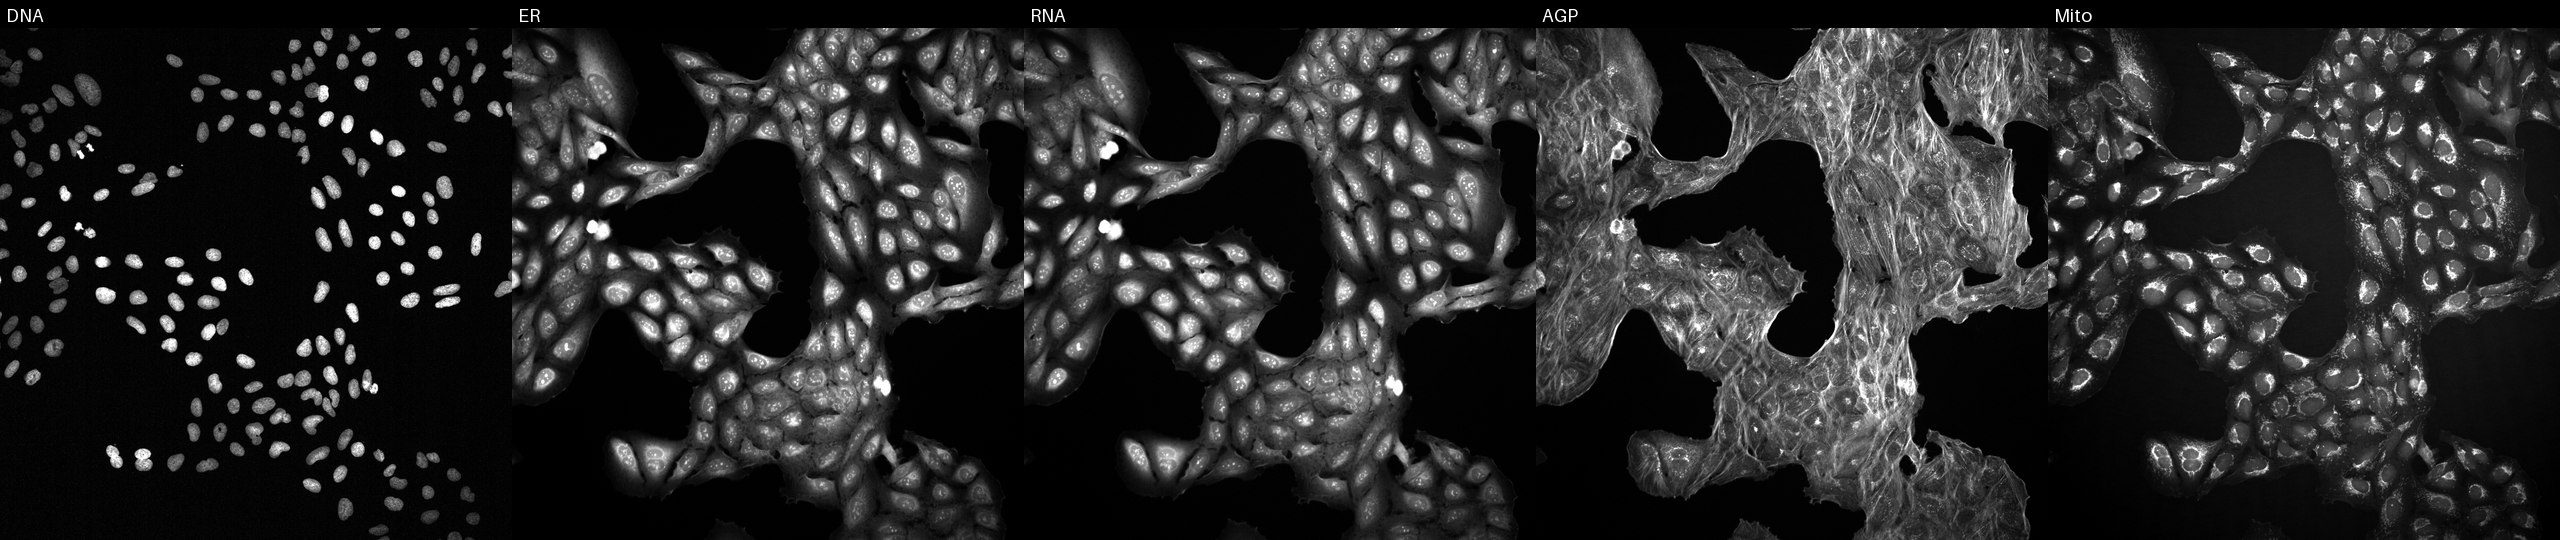
JUMP Cell Painting — COMPOUND plate. U2OS cells with an unidentified perturbation (not annotated in JUMP metadata). Channels (left→right): DNA, ER, RNA, AGP, and Mito.